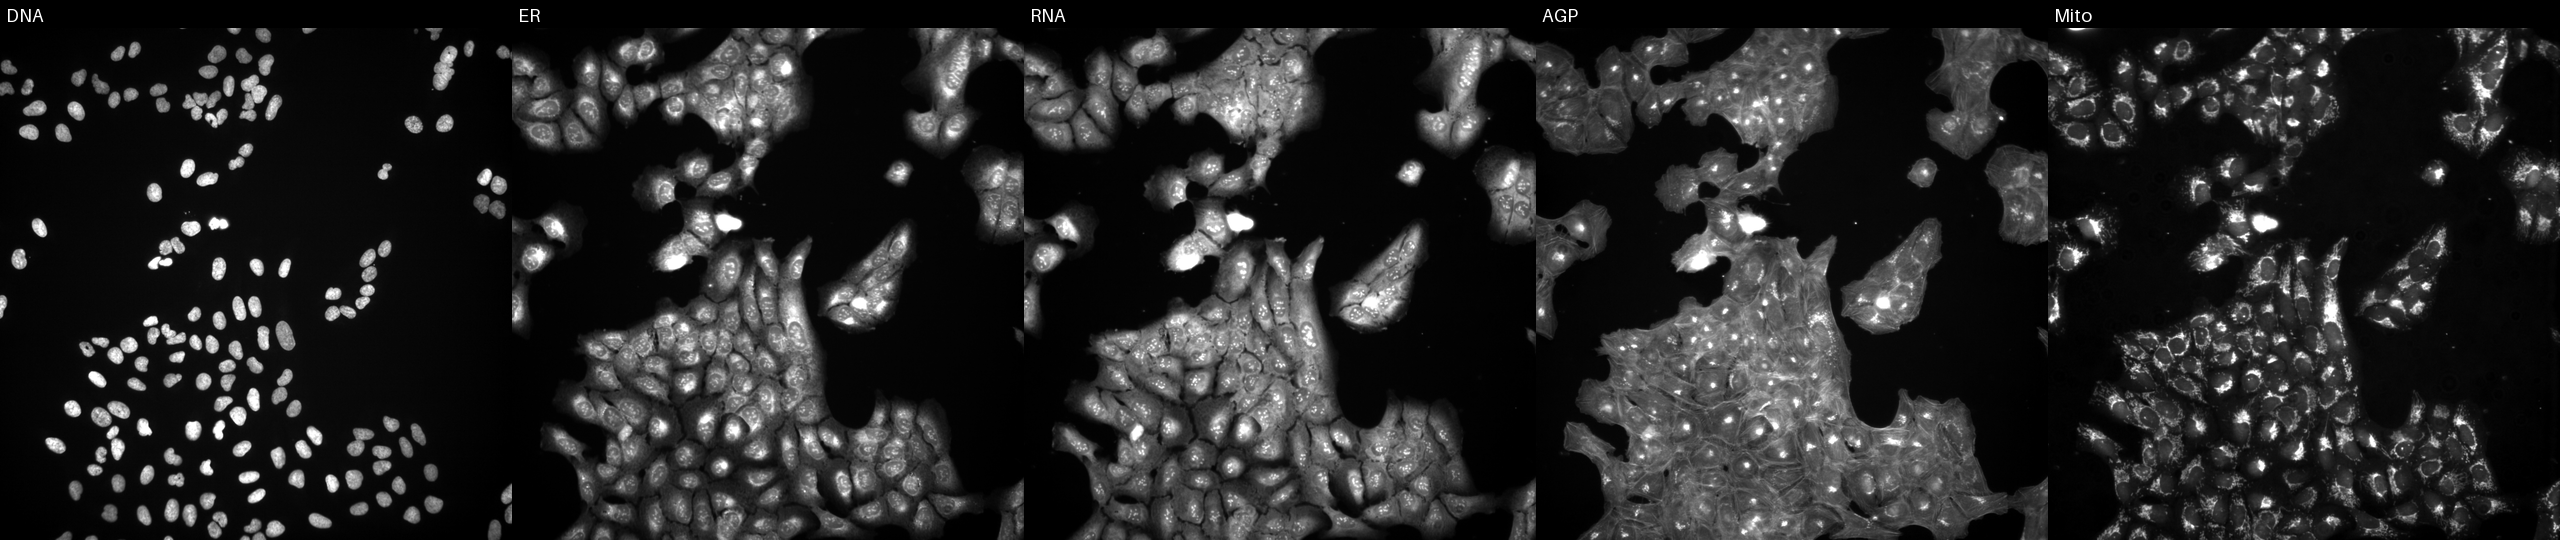
Panels show, left to right, DNA, ER, RNA, AGP, and Mito. U2OS osteosarcoma cells exposed to a small-molecule compound (InChIKey KSBKGTKWFUQFHH-UHFFFAOYSA-N) (JUMP id JCP2022_046644). Cell Painting assay, JUMP-CP dataset. Source 3, plate BR5867a3, well M21.